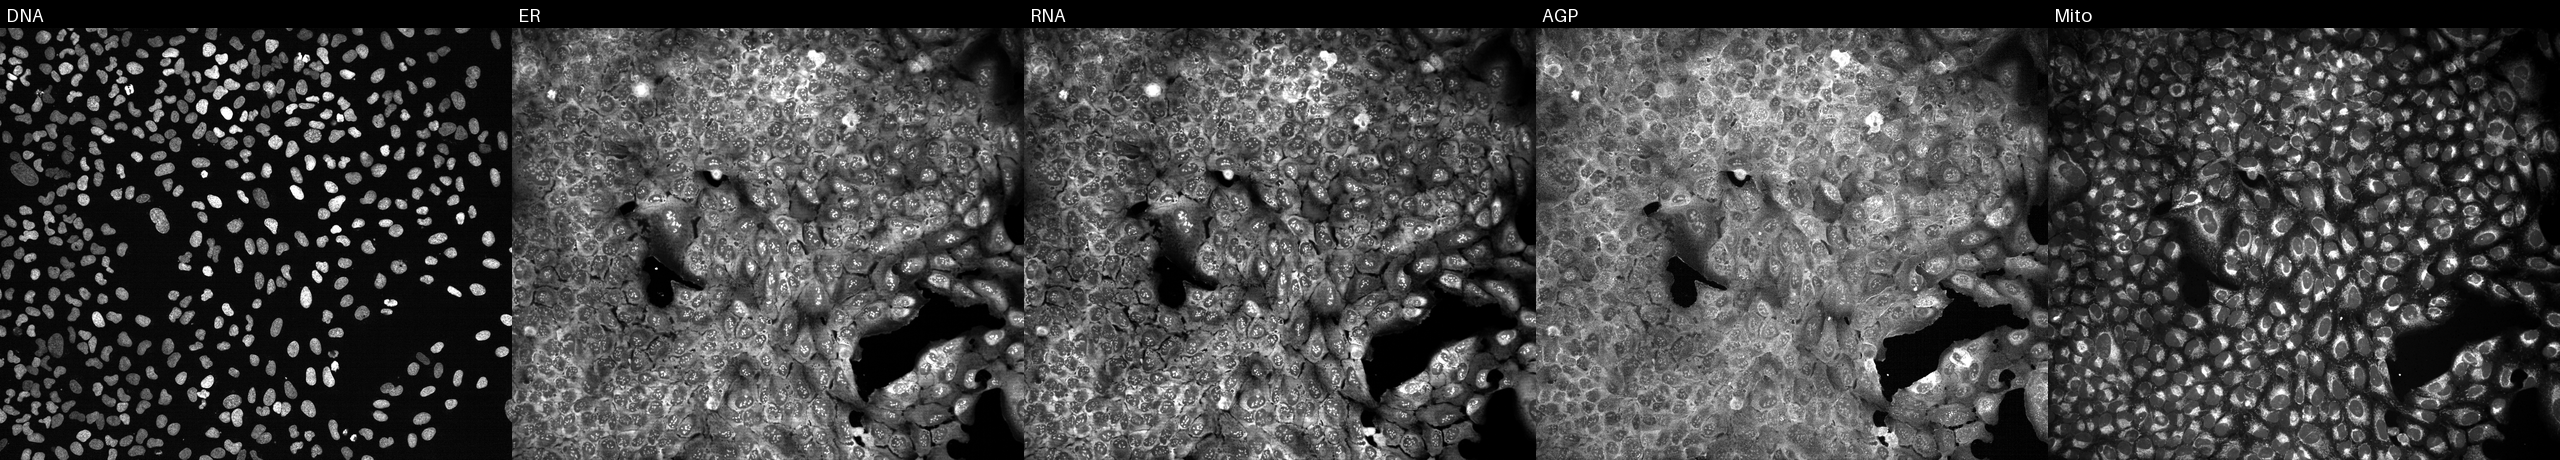
From left to right: Hoechst 33342, concanavalin A, SYTO 14, phalloidin and WGA, MitoTracker. U2OS osteosarcoma cells with GPX3 knocked out by CRISPR (JUMP id JCP2022_802884). Cell Painting assay, JUMP-CP dataset. Source 13, plate CP-CC9-R3-02, well O05.